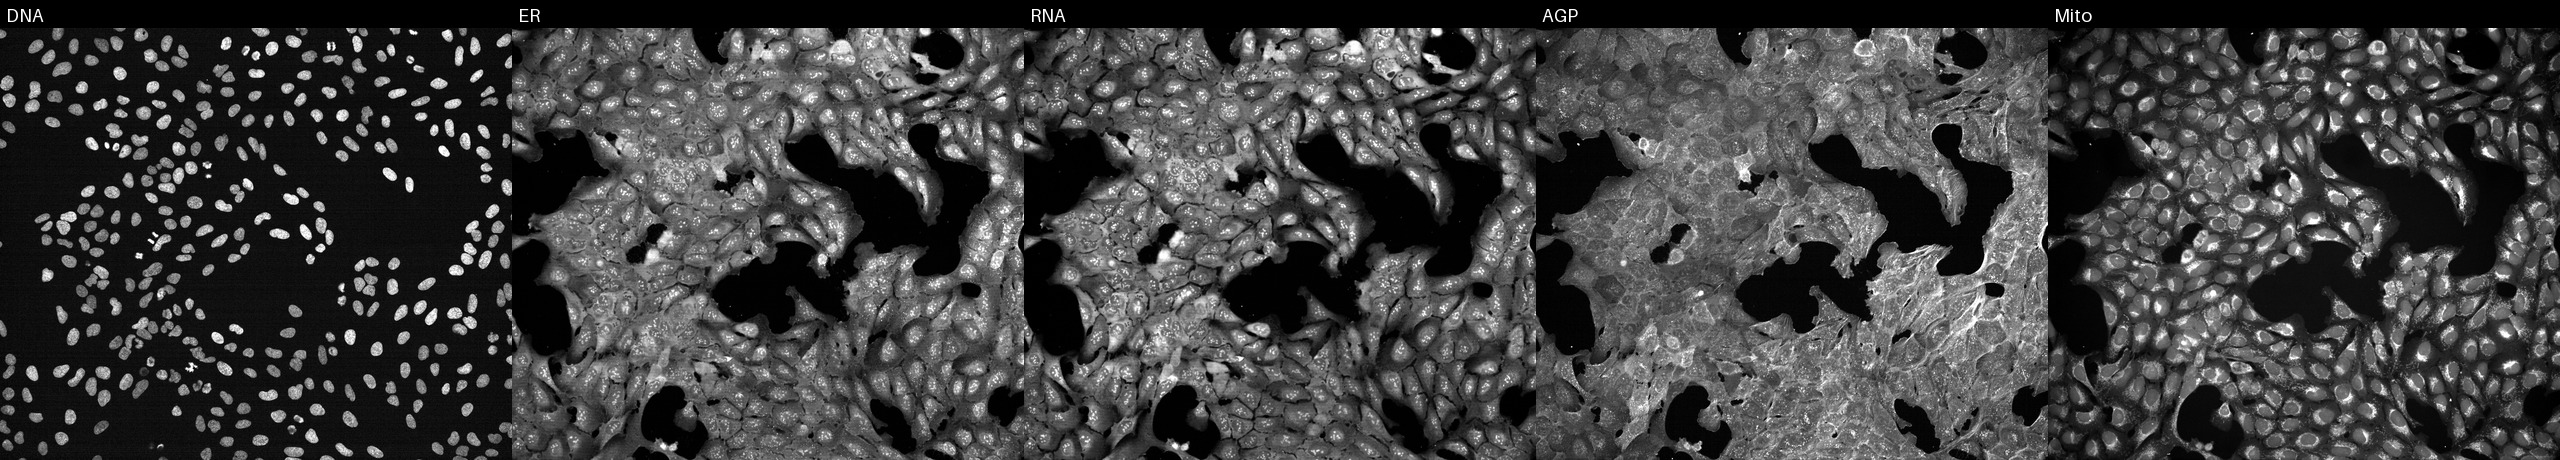
This image strip shows the five Cell Painting channels for a single field of U2OS cells exposed to a small-molecule compound (JUMP id JCP2022_028032). From left to right: Hoechst 33342, concanavalin A, SYTO 14, phalloidin and WGA, MitoTracker.